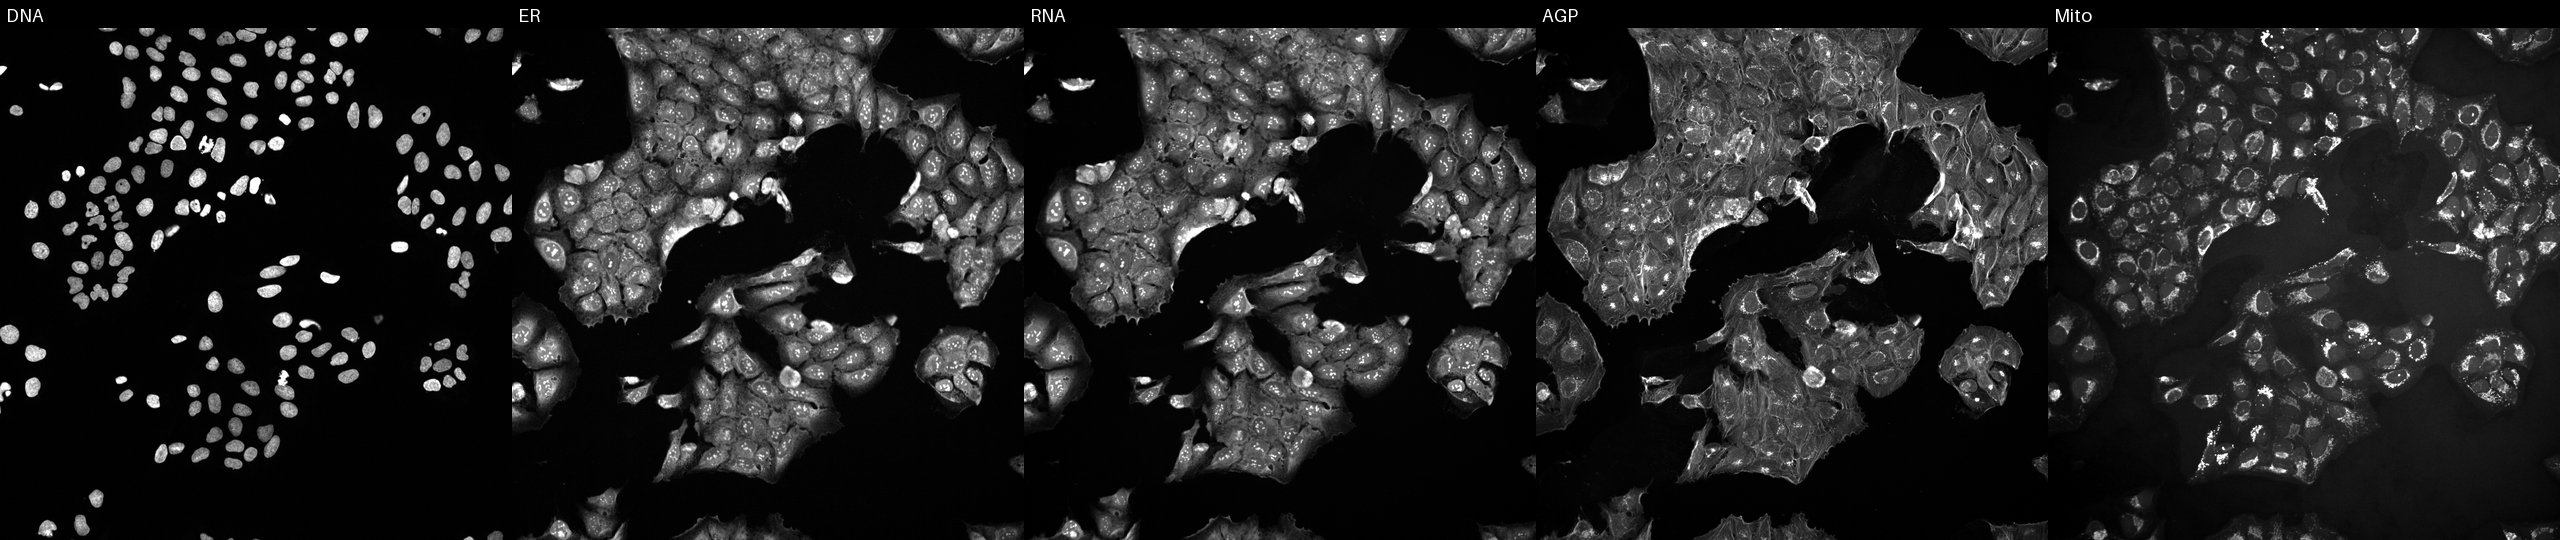
Channels (left→right): DNA (nuclei); ER (endoplasmic reticulum); RNA (nucleoli and cytoplasmic RNA); AGP (actin cytoskeleton, Golgi, and plasma membrane); Mito (mitochondria). U2OS osteosarcoma cells untreated (empty-well control) (JUMP id JCP2022_999999). Cell Painting assay, JUMP-CP dataset.